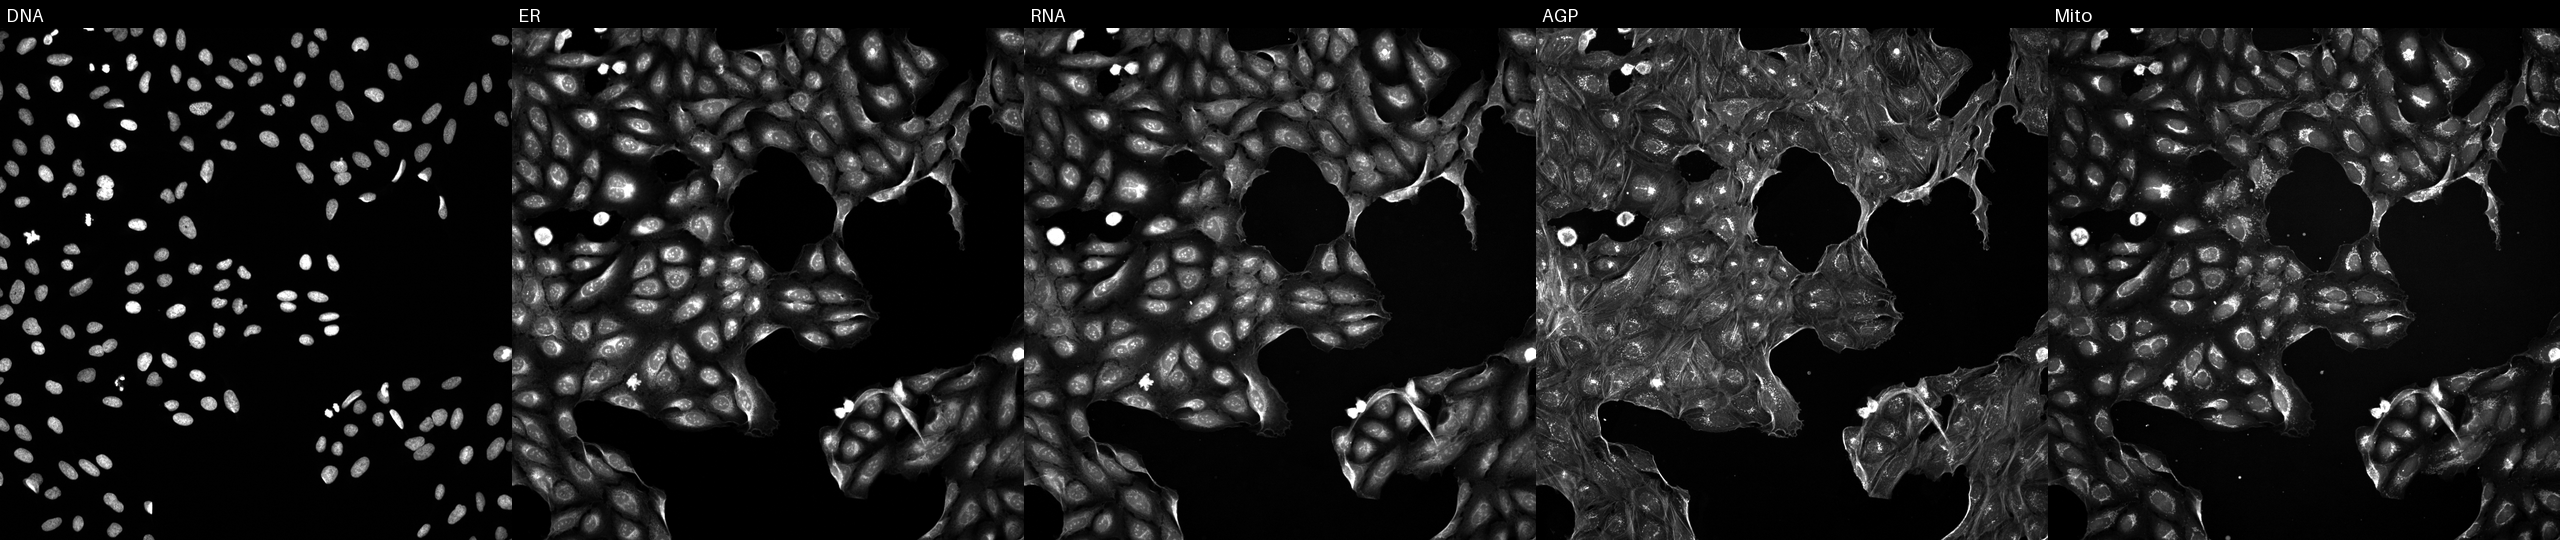
High-content fluorescence microscopy (Cell Painting). Cell line: U2OS. Perturbation: treated with a small-molecule compound [SMILES: O=C(O)c1ccccc1Nc1cccc(C(F)(F)F)c1] (JUMP id JCP2022_050861). From left to right: Hoechst 33342, concanavalin A, SYTO 14, phalloidin and WGA, MitoTracker.